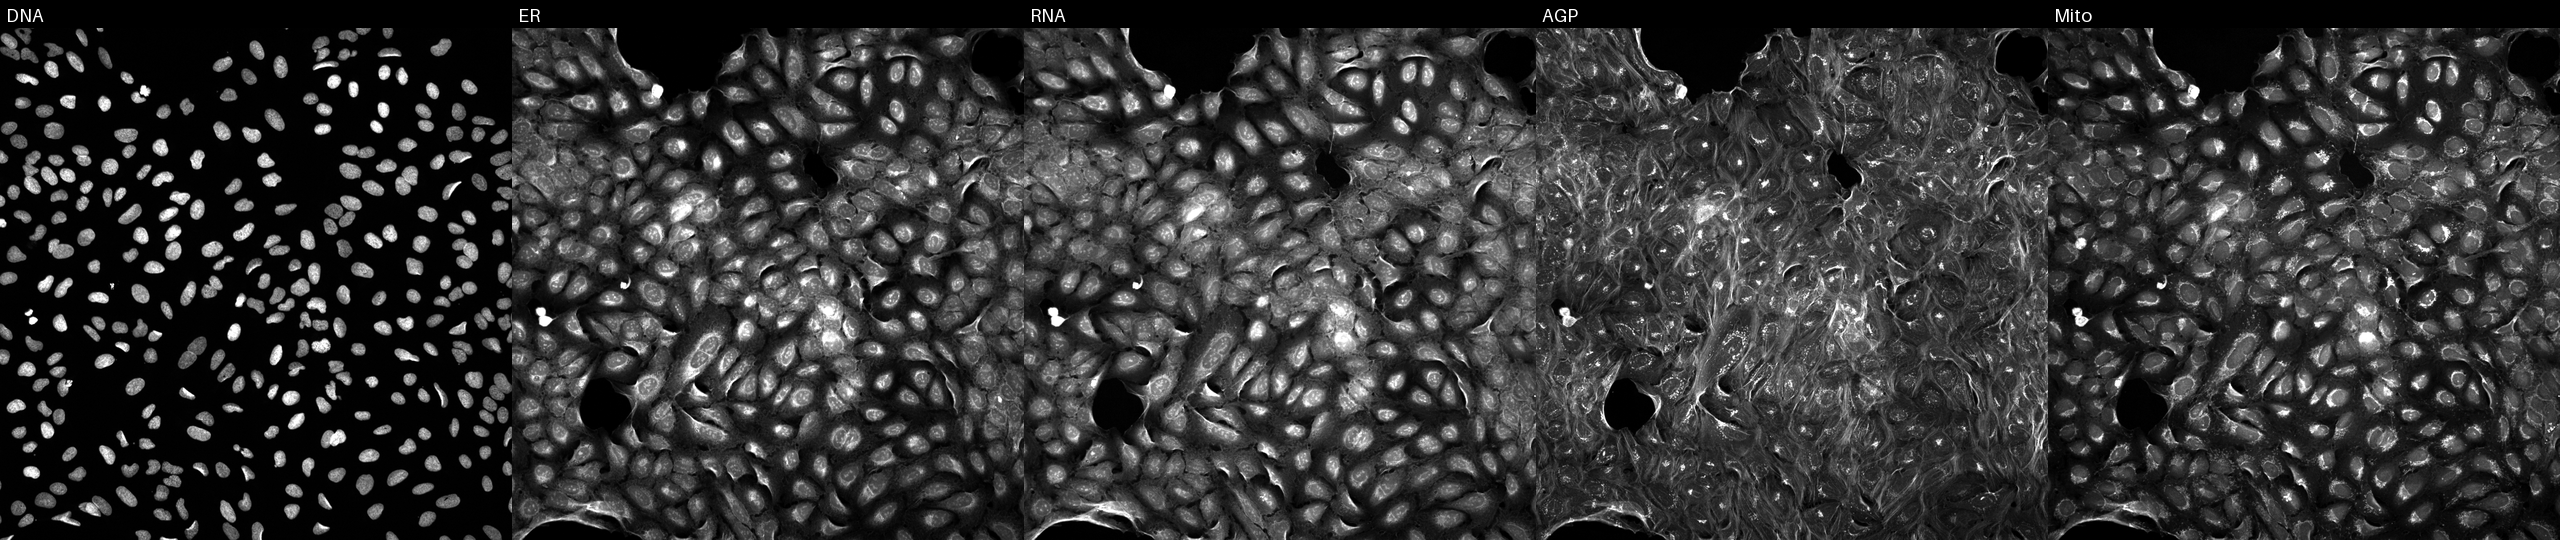
Five-channel Cell Painting image of U2OS cells exposed to a small-molecule compound (InChIKey RAHBGWKEPAQNFF-UHFFFAOYSA-N) (JUMP id JCP2022_077046). The five panels, left to right, show DNA, ER, RNA, AGP, and Mito.